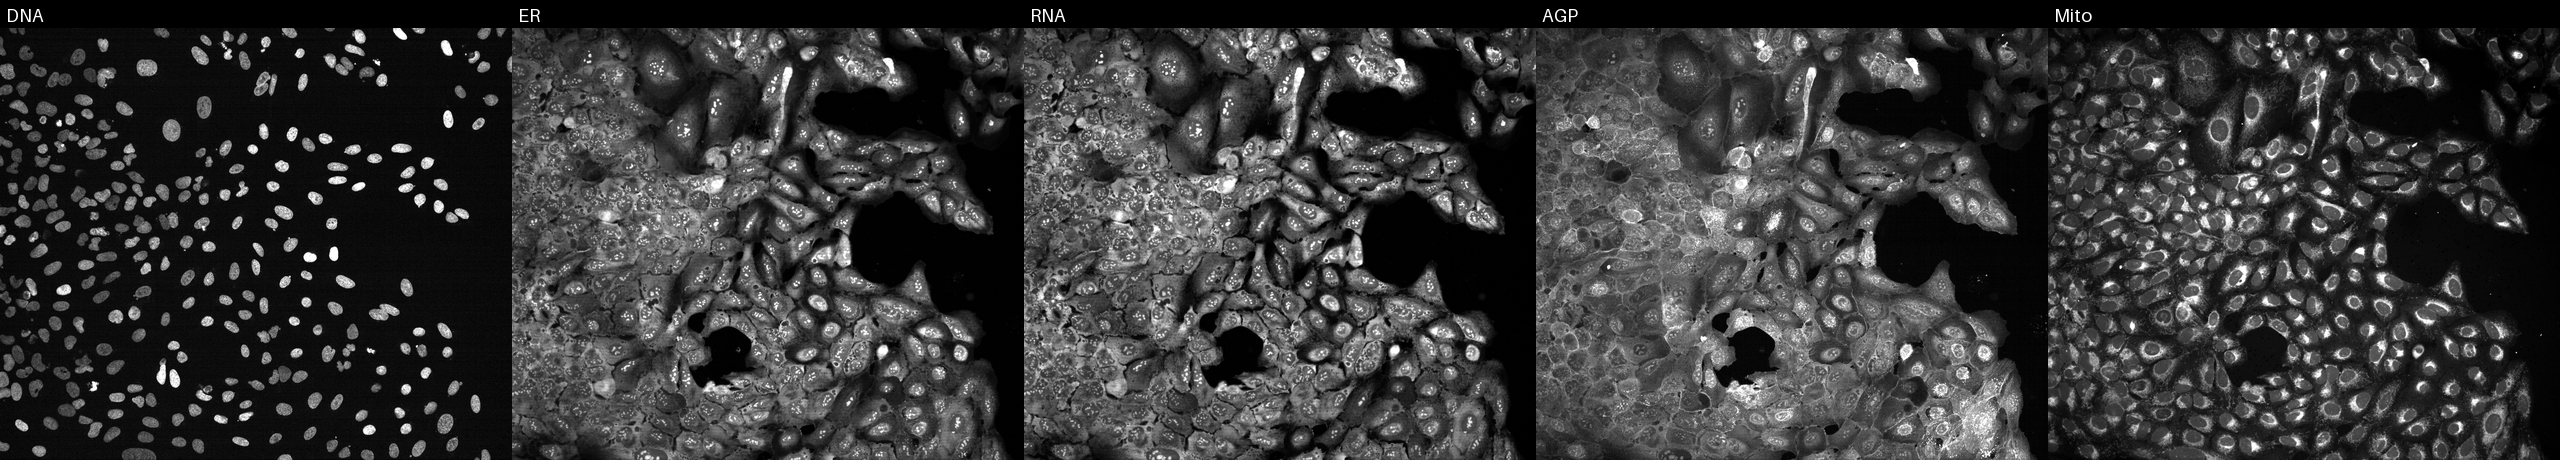
Five-channel Cell Painting image of U2OS cells CRISPR-edited to disrupt PXDNL. From left to right: DNA (nuclei); ER (endoplasmic reticulum); RNA (nucleoli and cytoplasmic RNA); AGP (actin cytoskeleton, Golgi, and plasma membrane); Mito (mitochondria).